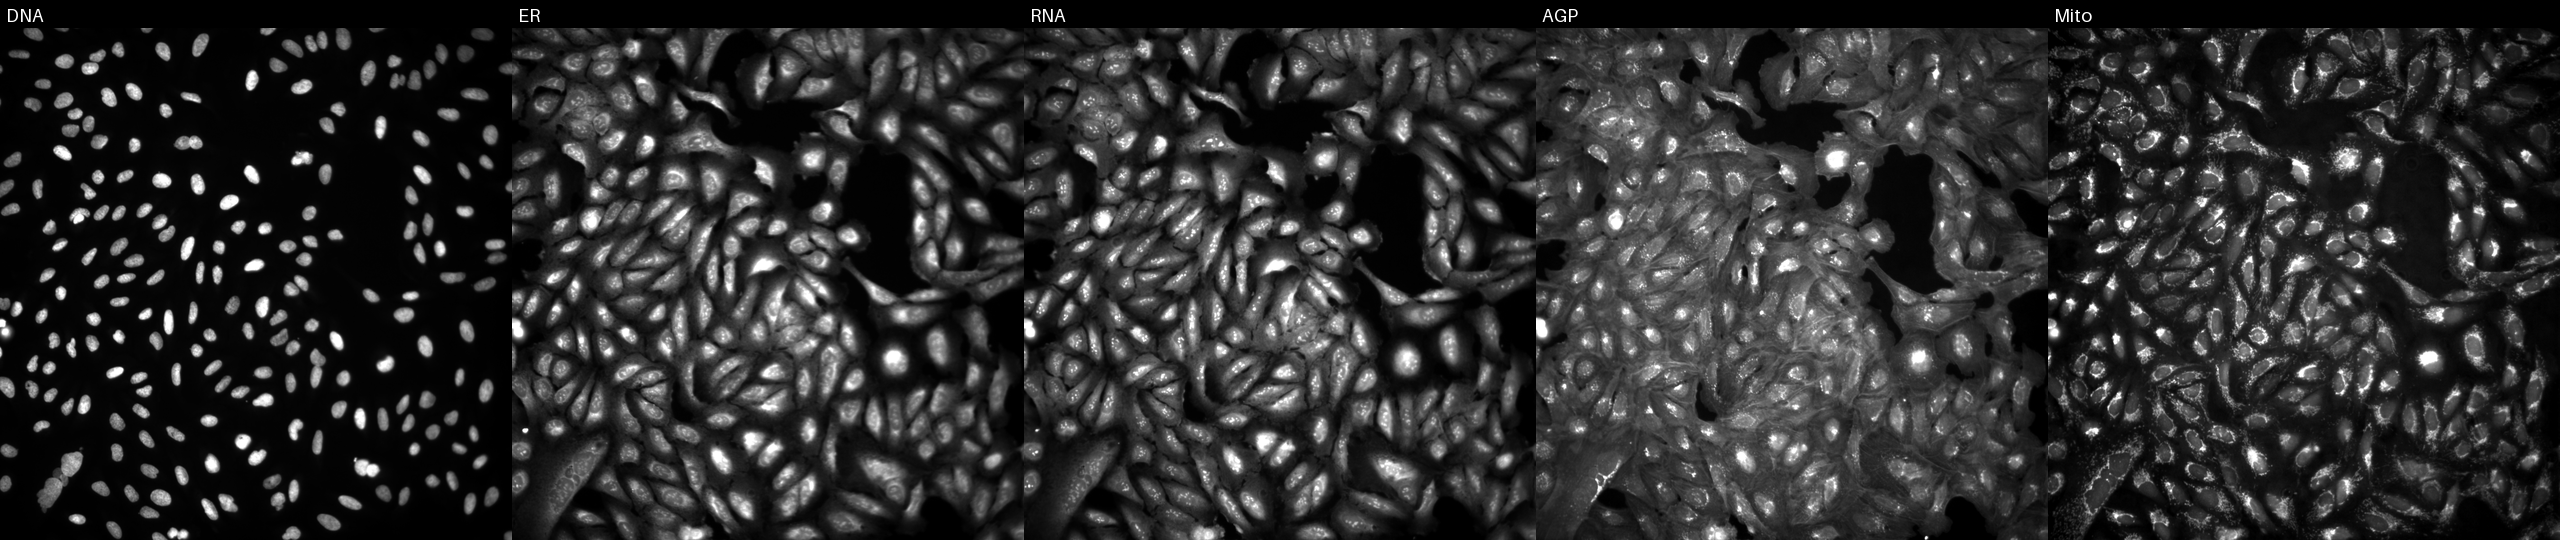
High-content fluorescence microscopy (Cell Painting). Cell line: U2OS. Perturbation: in an empty control well (no perturbation) (JUMP id JCP2022_999999). The five panels, left to right, show DNA (nuclei); ER (endoplasmic reticulum); RNA (nucleoli and cytoplasmic RNA); AGP (actin cytoskeleton, Golgi, and plasma membrane); Mito (mitochondria). Source 4, plate BR00124793, well L23.